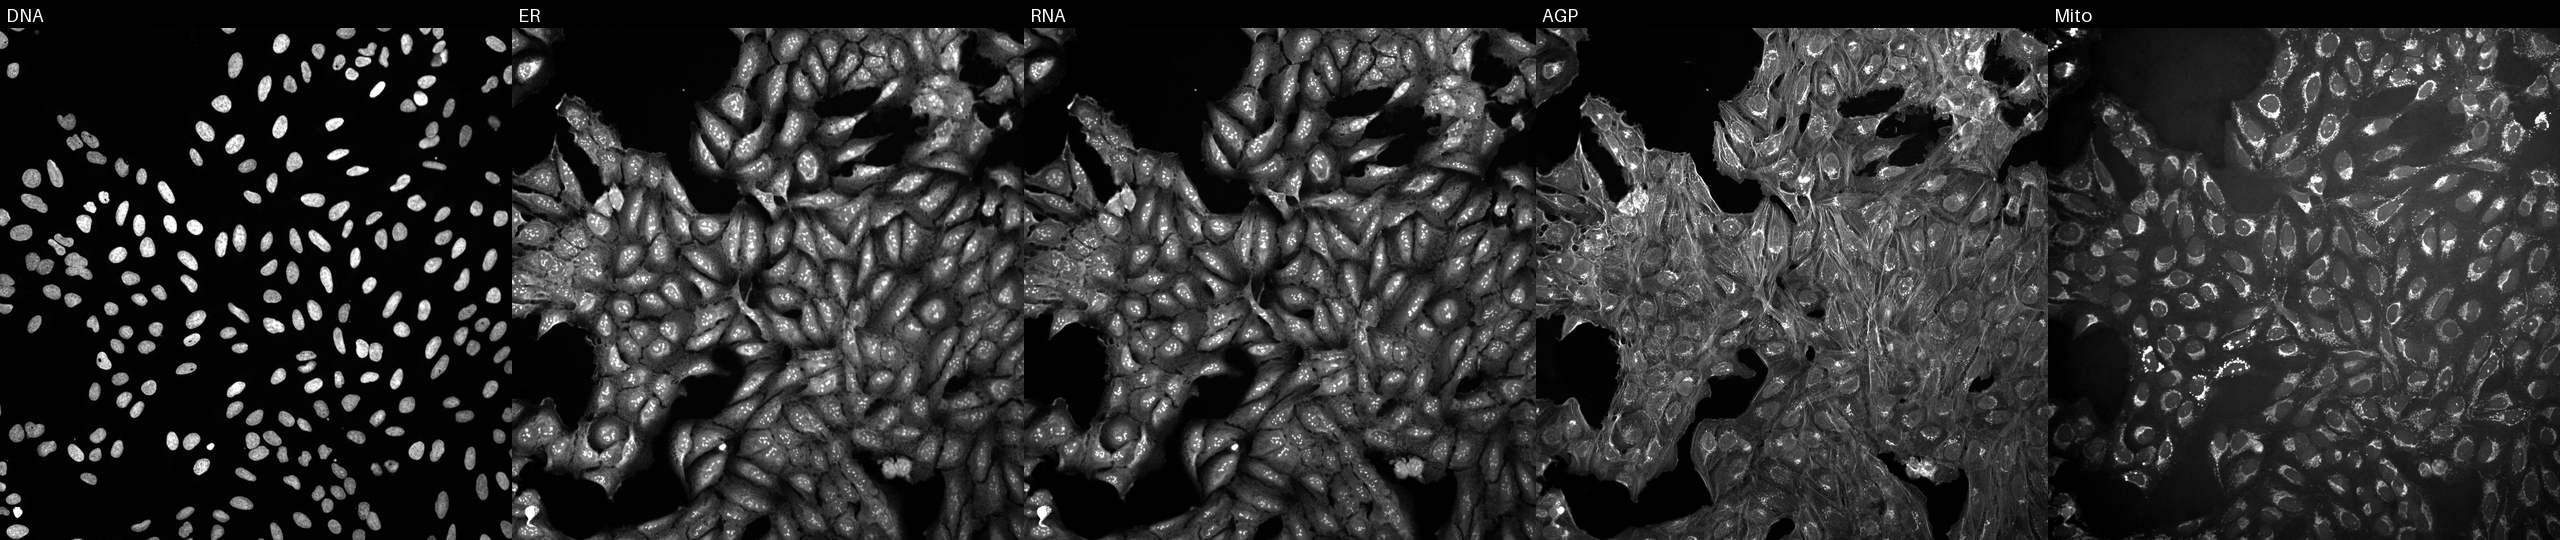
Panels show, left to right, DNA (nuclei); ER (endoplasmic reticulum); RNA (nucleoli and cytoplasmic RNA); AGP (actin cytoskeleton, Golgi, and plasma membrane); Mito (mitochondria). U2OS osteosarcoma cells treated with a small-molecule compound (InChIKey VQXZARXGGPDJSX-UHFFFAOYSA-N). Cell Painting assay, JUMP-CP dataset.